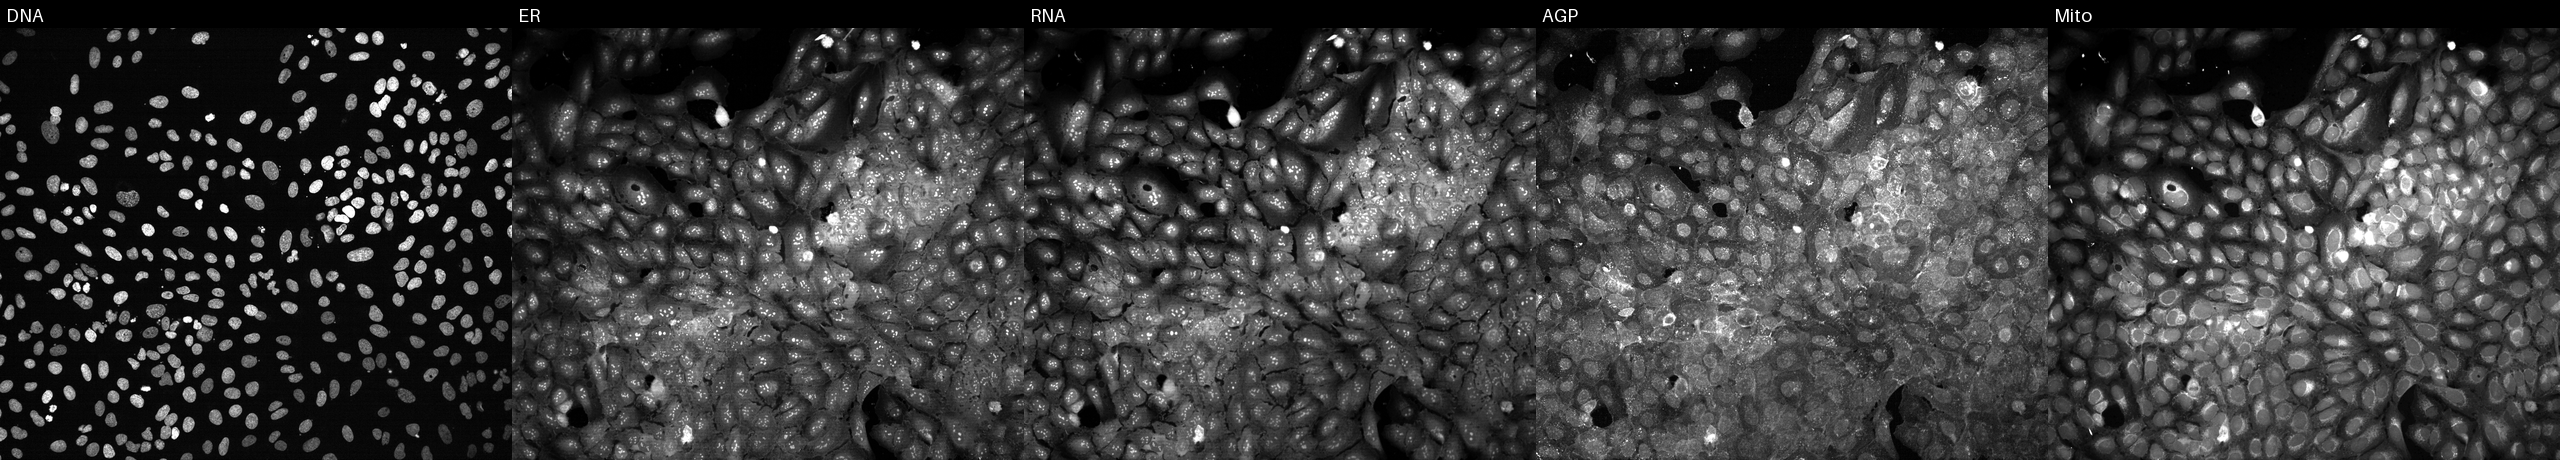
Panels show, left to right, DNA, ER, RNA, AGP, and Mito. U2OS osteosarcoma cells with KIFAP3 knocked out by CRISPR. Cell Painting assay, JUMP-CP dataset. Source 13, plate CP-CC9-R1-01, well N18.